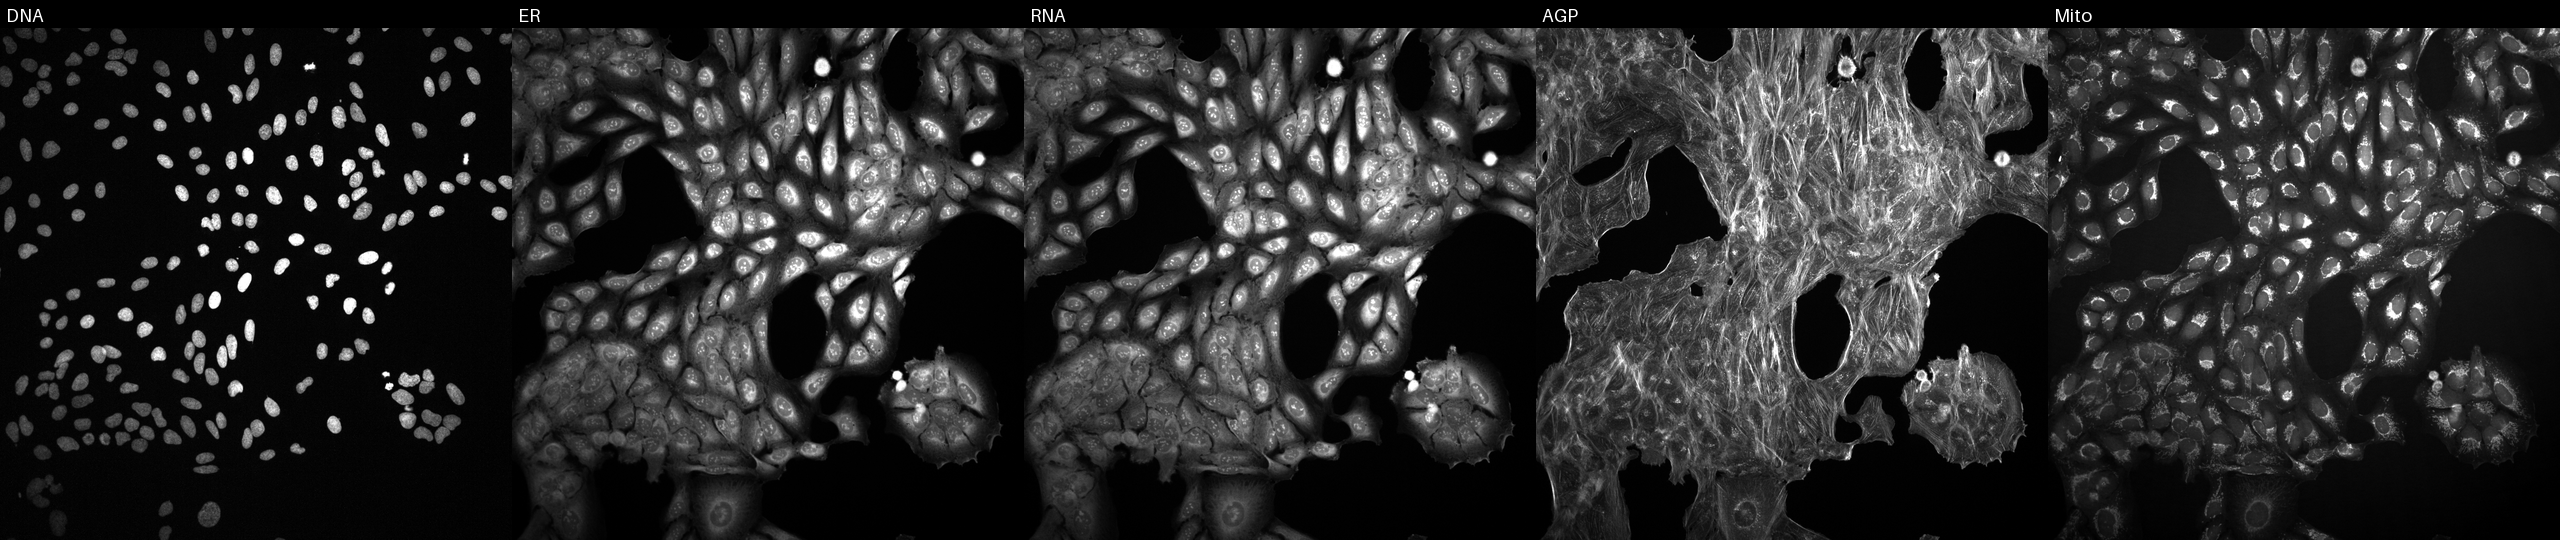
JUMP Cell Painting — TARGET2 plate. U2OS cells treated with DMSO vehicle only (negative control) (JUMP id JCP2022_033924). Channels (left→right): DNA (nuclei); ER (endoplasmic reticulum); RNA (nucleoli and cytoplasmic RNA); AGP (actin cytoskeleton, Golgi, and plasma membrane); Mito (mitochondria).